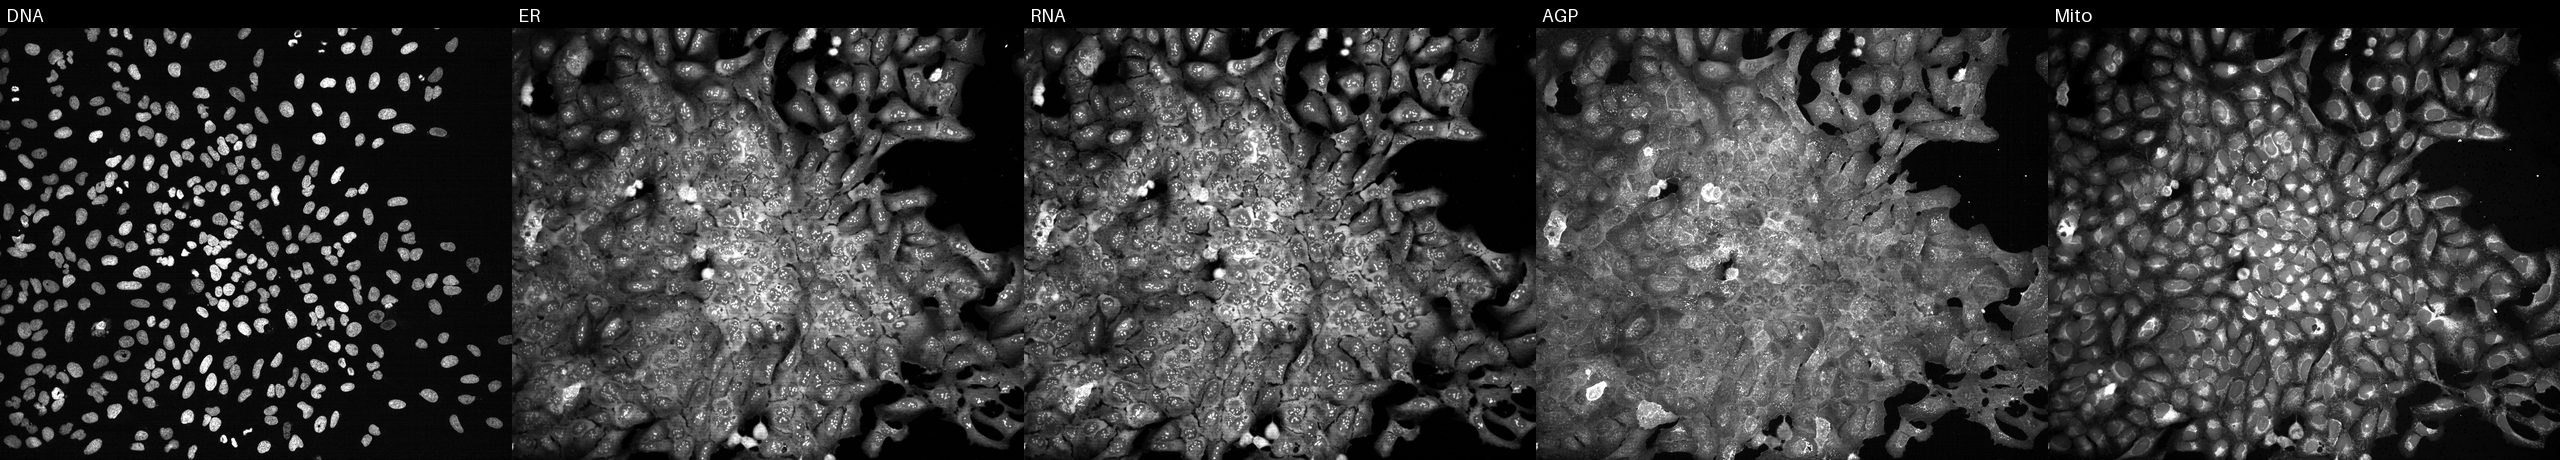
U2OS cells, Cell Painting assay, with TP53I3 knocked out by CRISPR. Panels show, left to right, DNA, ER, RNA, AGP, and Mito. Each panel is percentile-stretched 16-bit fluorescence.